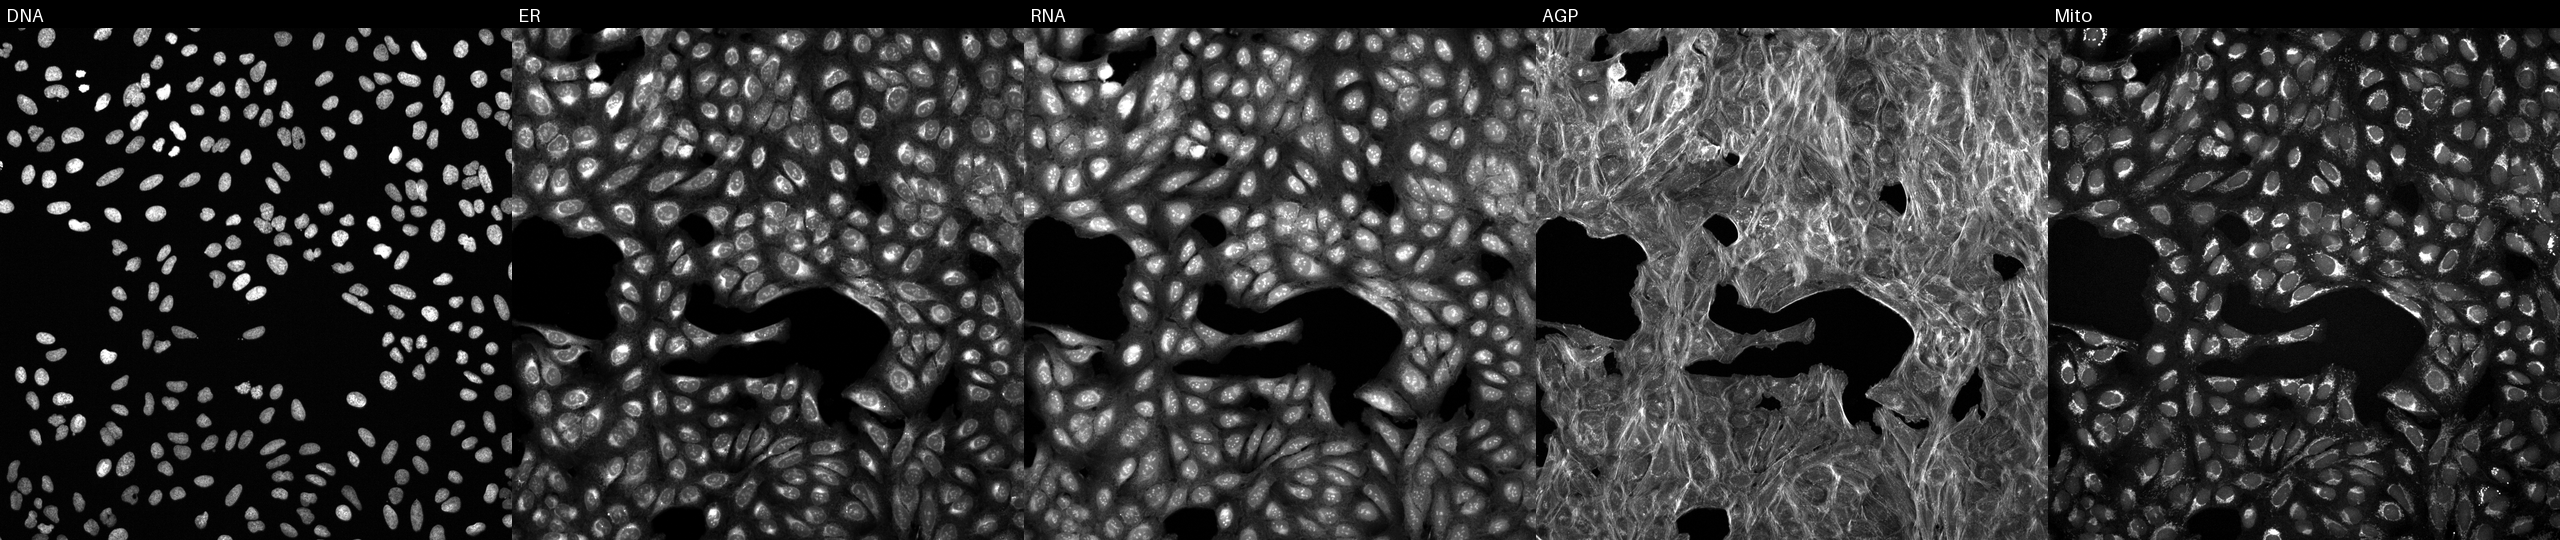
JUMP Cell Painting — COMPOUND plate. U2OS cells treated with a small-molecule compound. From left to right: DNA, ER, RNA, AGP, and Mito. Source 6, plate 110000293082, well H11.